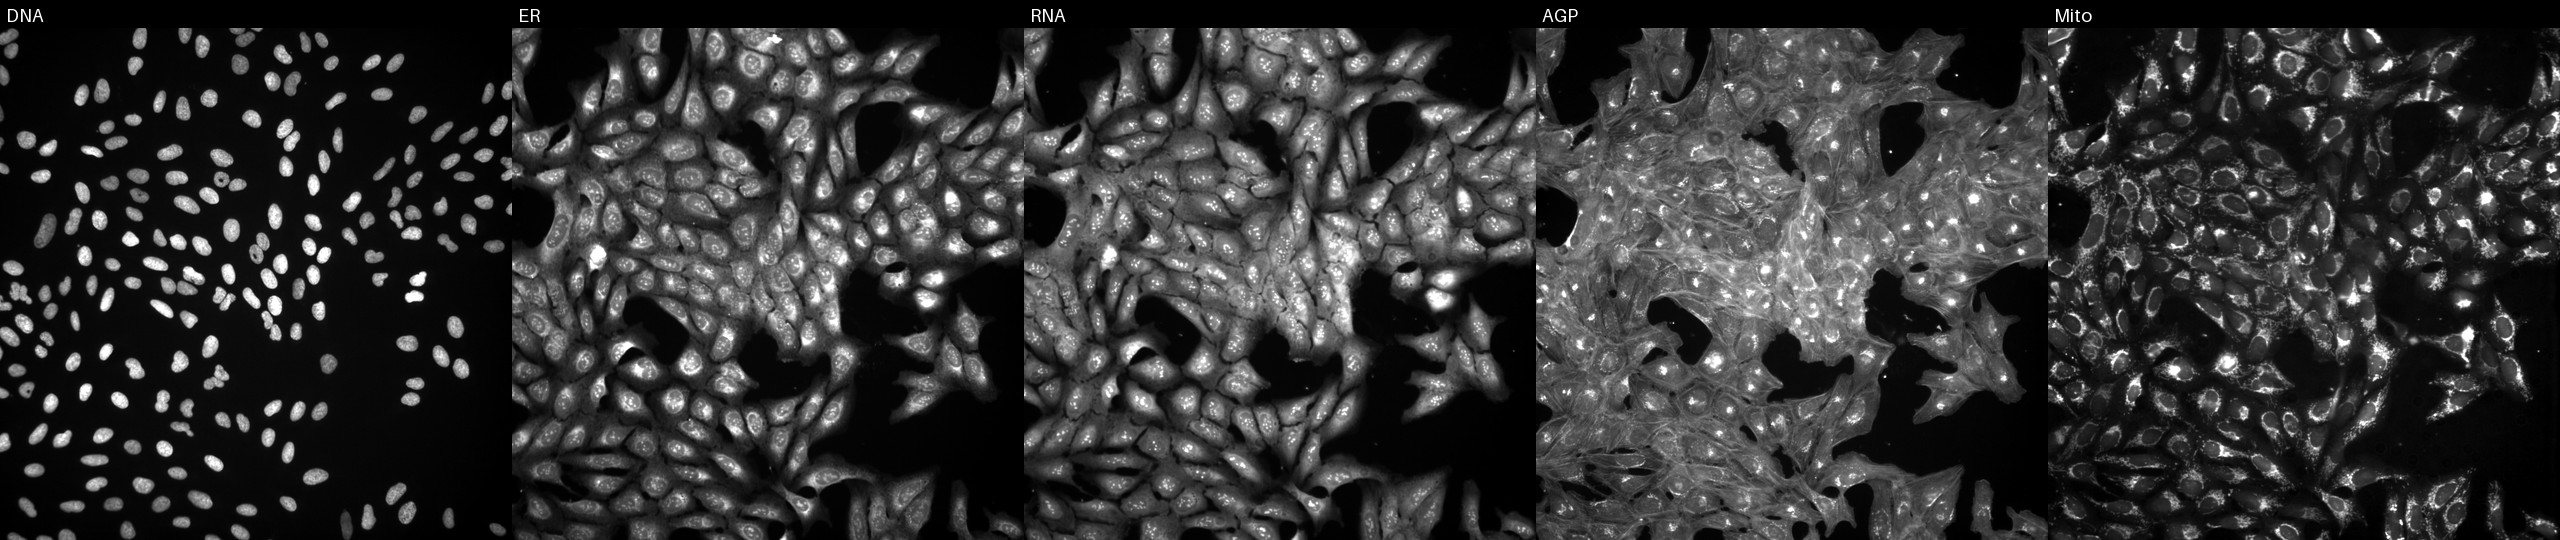
JUMP Cell Painting — COMPOUND plate. U2OS cells exposed to DMSO alone as a negative control. Channels (left→right): Hoechst 33342, concanavalin A, SYTO 14, phalloidin and WGA, MitoTracker.